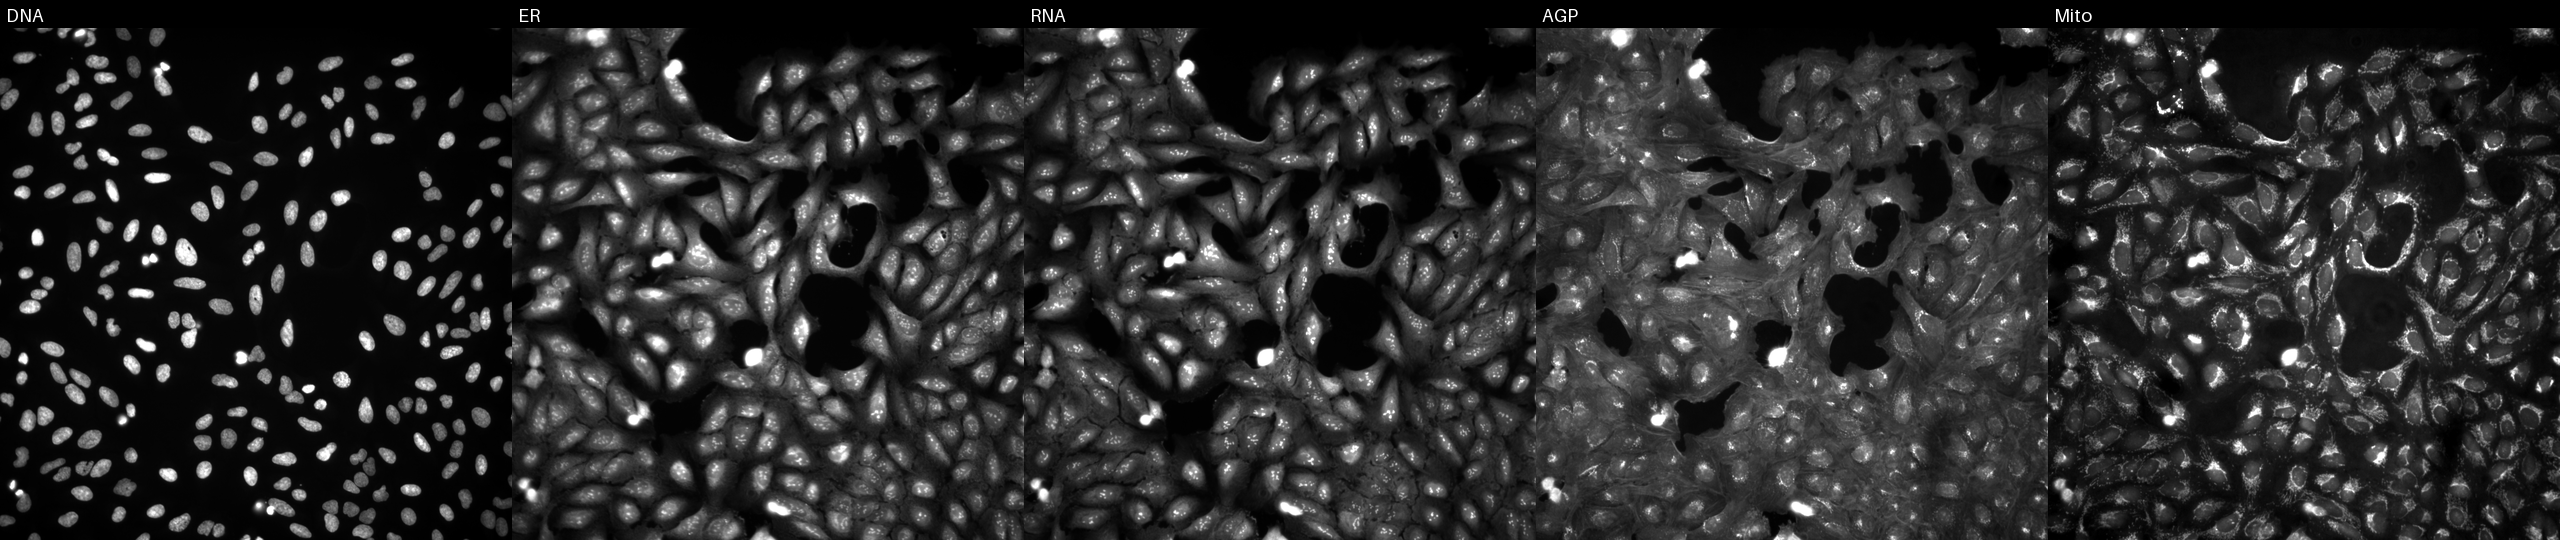
Five-channel Cell Painting image of U2OS cells untreated (empty-well control). Channels (left→right): Hoechst 33342, concanavalin A, SYTO 14, phalloidin and WGA, MitoTracker. Source 4, plate BR00123946, well J03.